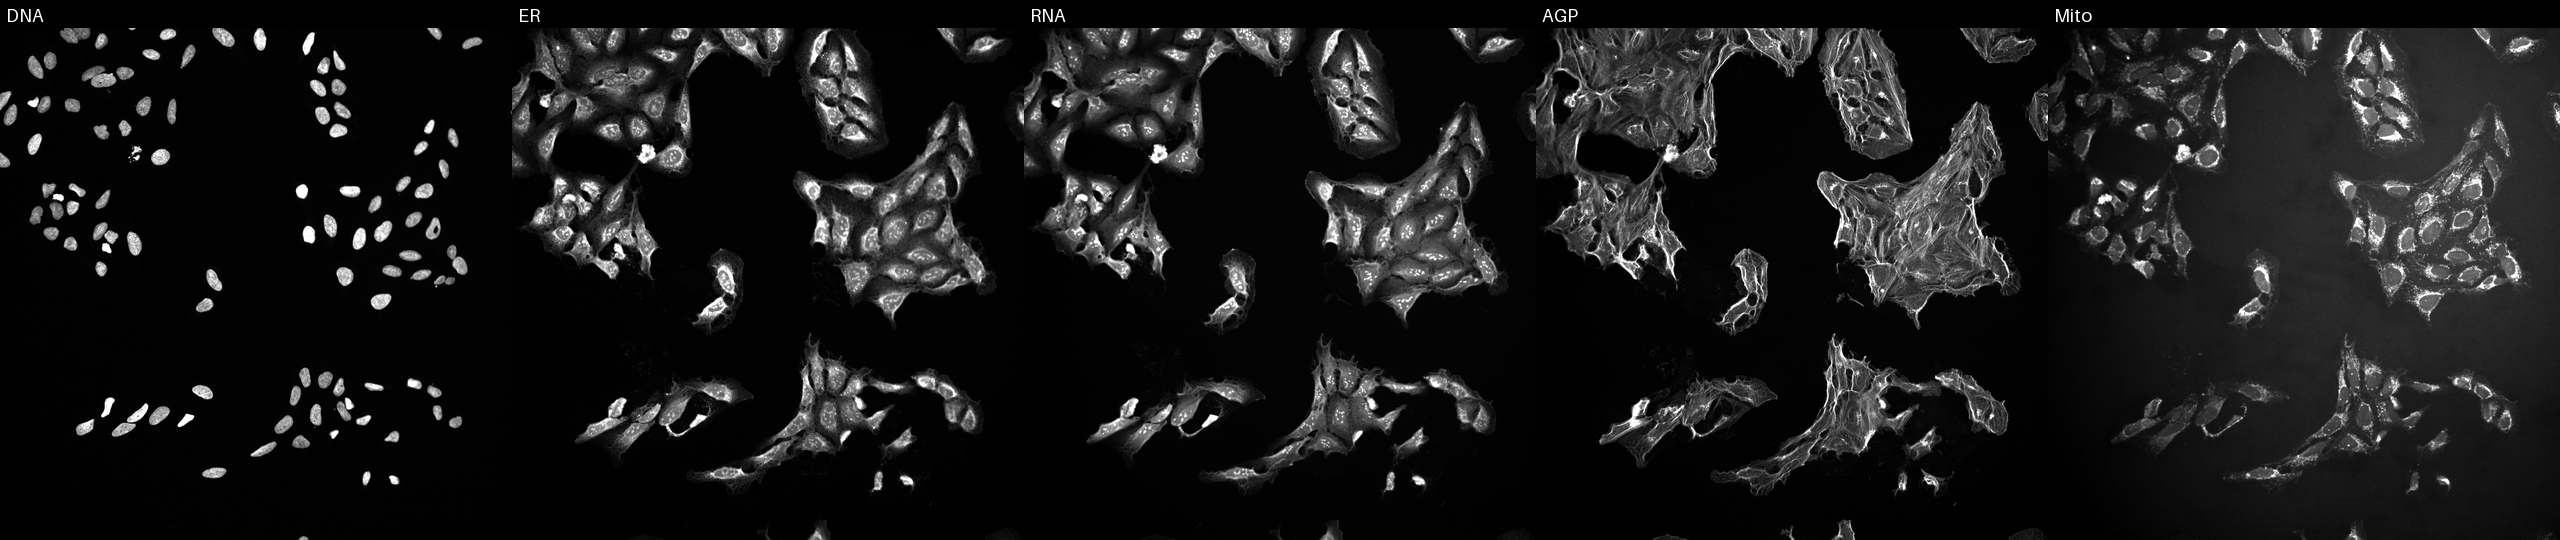
Five-channel Cell Painting image of U2OS cells treated with a small-molecule compound (InChIKey QIHBWVVVRYYYRO-UHFFFAOYSA-N). Channels (left→right): Hoechst 33342, concanavalin A, SYTO 14, phalloidin and WGA, MitoTracker.